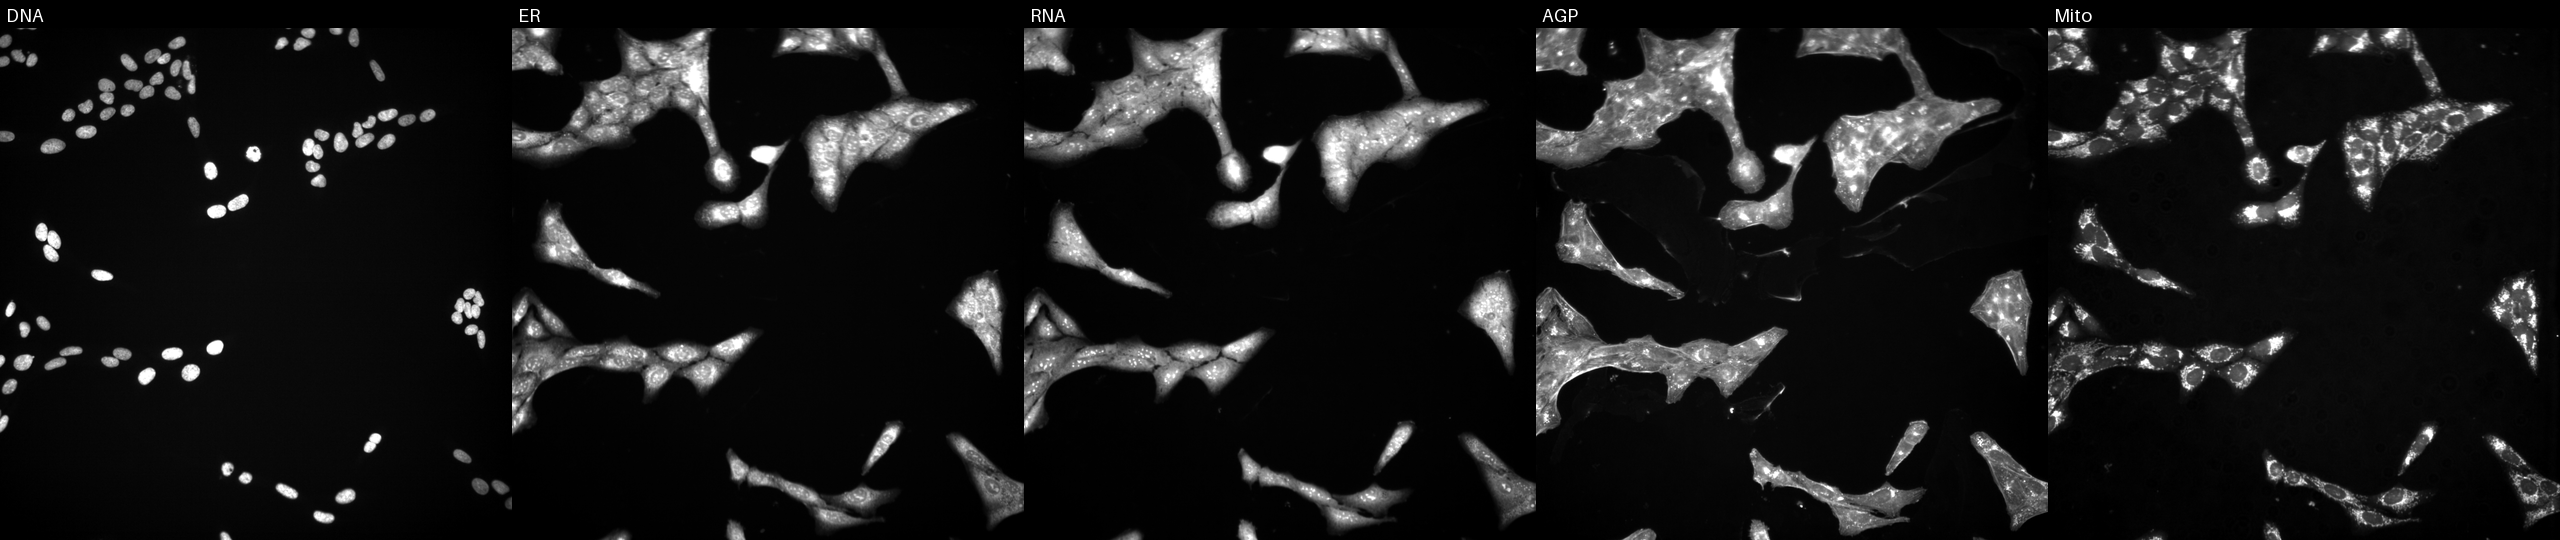
U2OS cells, Cell Painting assay, treated with a small-molecule compound. From left to right: DNA (nuclei); ER (endoplasmic reticulum); RNA (nucleoli and cytoplasmic RNA); AGP (actin cytoskeleton, Golgi, and plasma membrane); Mito (mitochondria). Each panel is percentile-stretched 16-bit fluorescence. Source 3, plate JCPQC051, well P01.